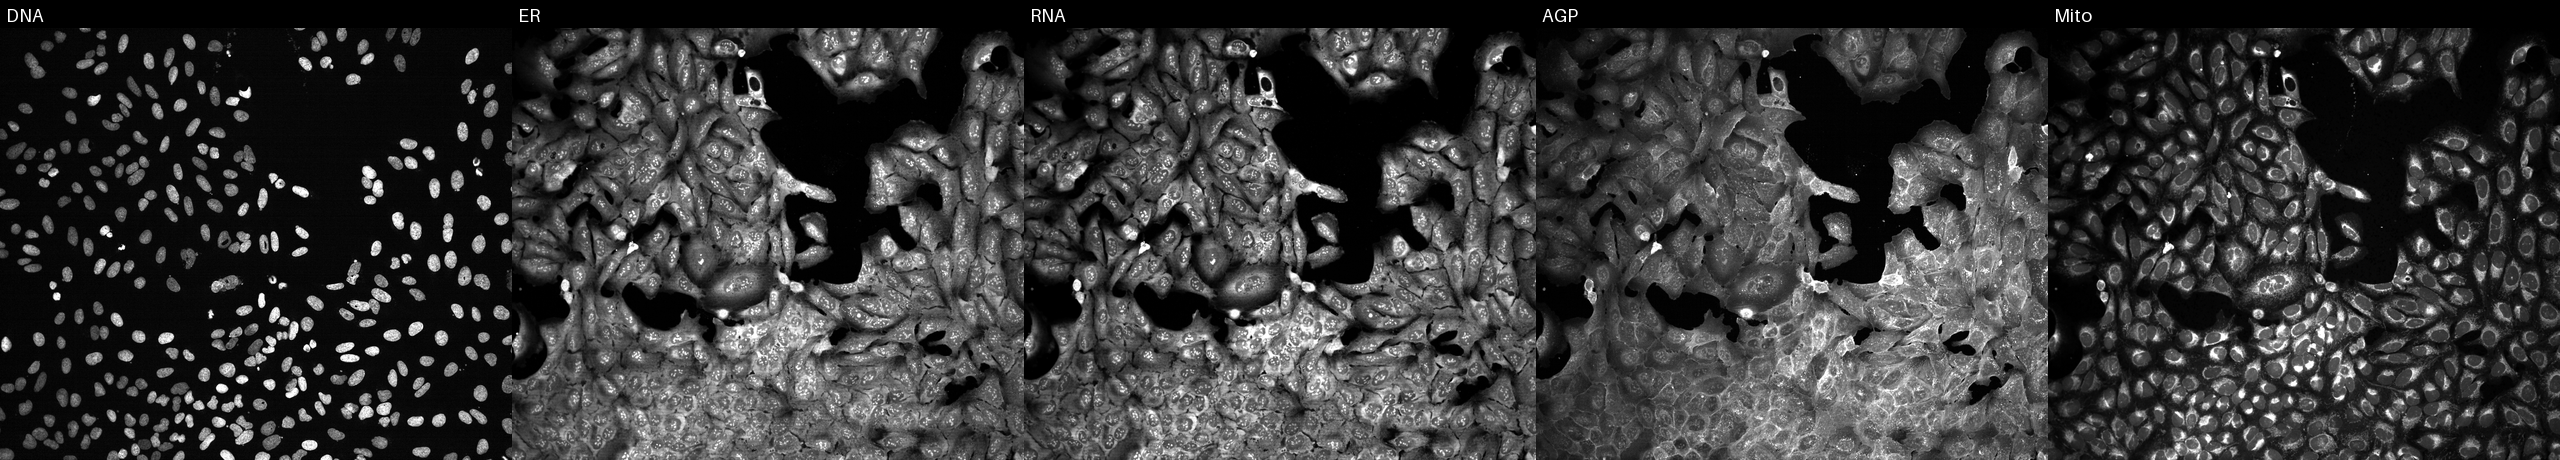
U2OS cells, Cell Painting assay, CRISPR-edited to disrupt NMI. The five panels, left to right, show Hoechst 33342, concanavalin A, SYTO 14, phalloidin and WGA, MitoTracker. Each panel is percentile-stretched 16-bit fluorescence.